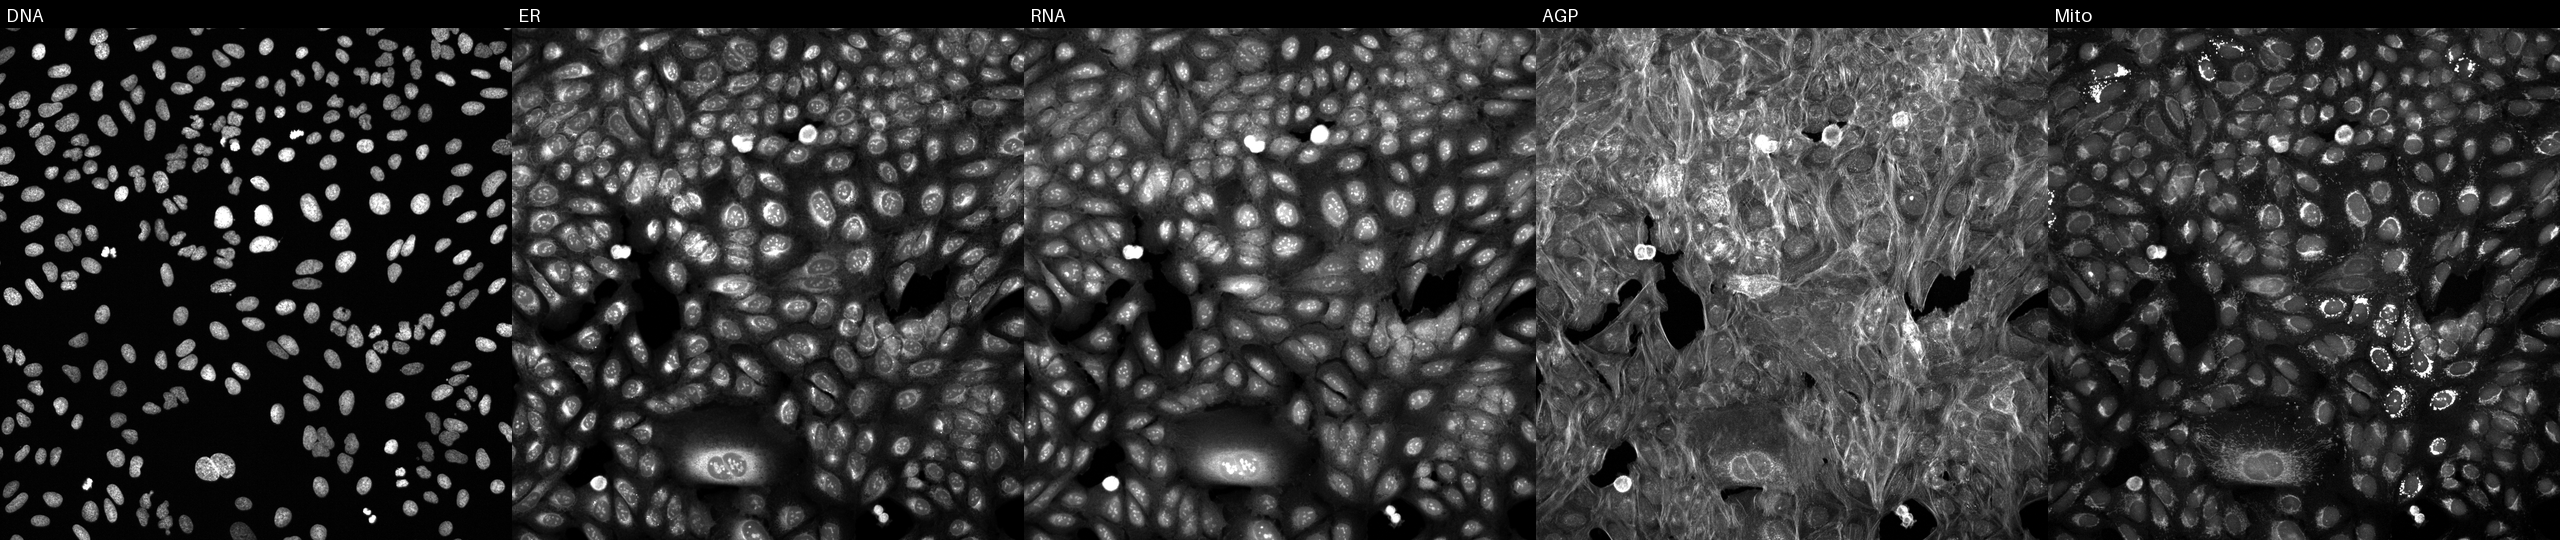
JUMP Cell Painting — TARGET2 plate. U2OS cells perturbed with a small-molecule compound (InChIKey SHZKQBHERIJWAO-UHFFFAOYSA-N) (JUMP id JCP2022_083372). The five panels, left to right, show DNA (nuclei); ER (endoplasmic reticulum); RNA (nucleoli and cytoplasmic RNA); AGP (actin cytoskeleton, Golgi, and plasma membrane); Mito (mitochondria). Source 6, plate 110000293093, well P05.